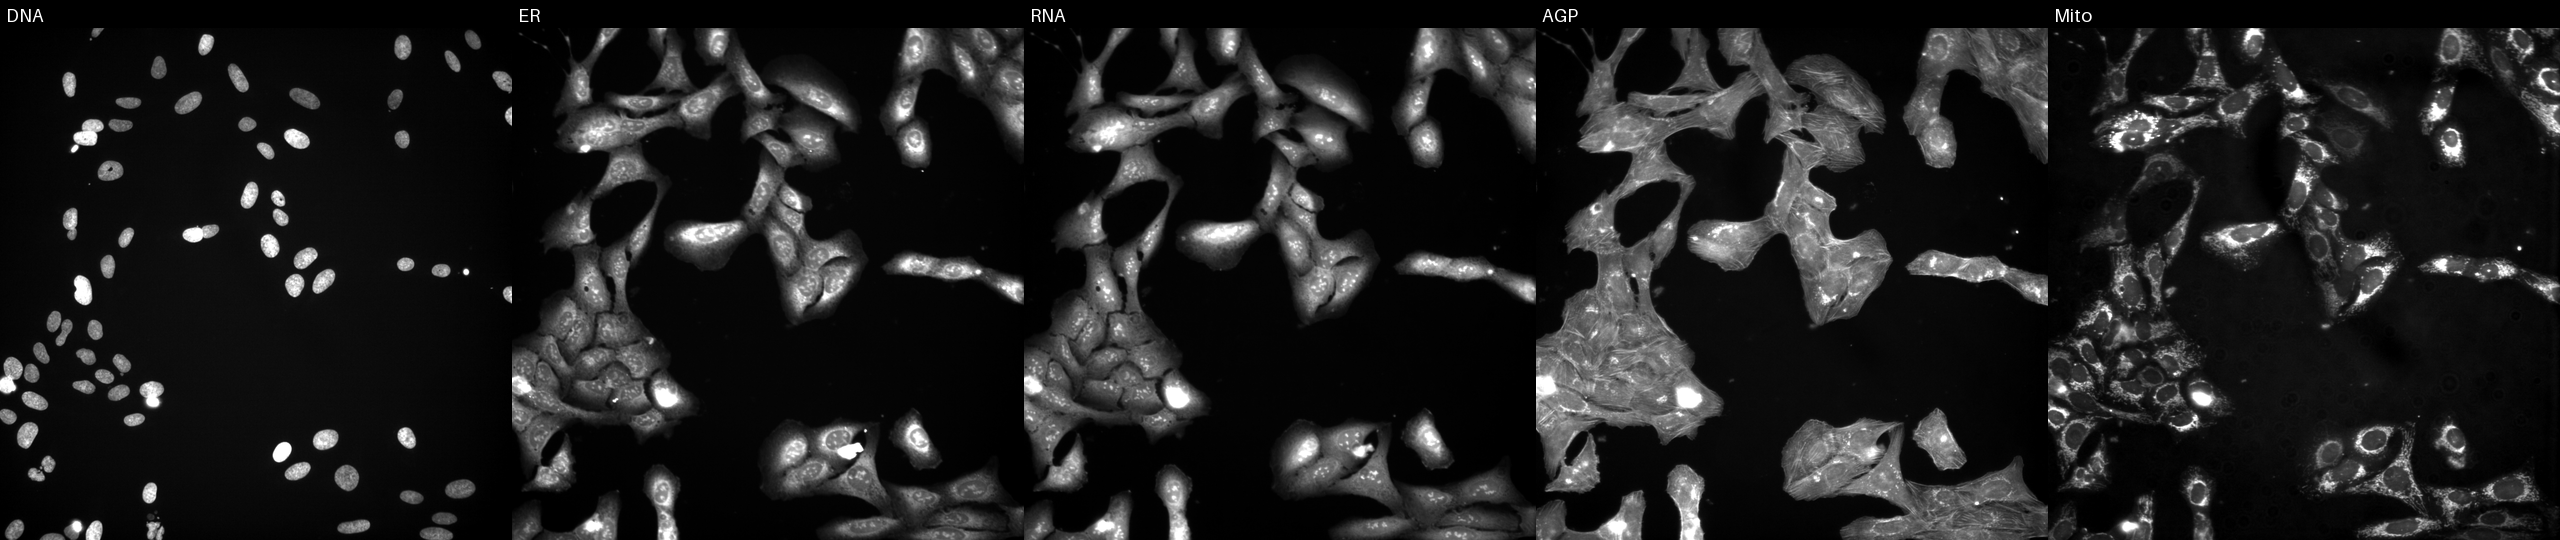
High-content fluorescence microscopy (Cell Painting). Cell line: U2OS. Perturbation: exposed to a small-molecule compound (JUMP id JCP2022_080150). From left to right: Hoechst 33342, concanavalin A, SYTO 14, phalloidin and WGA, MitoTracker.